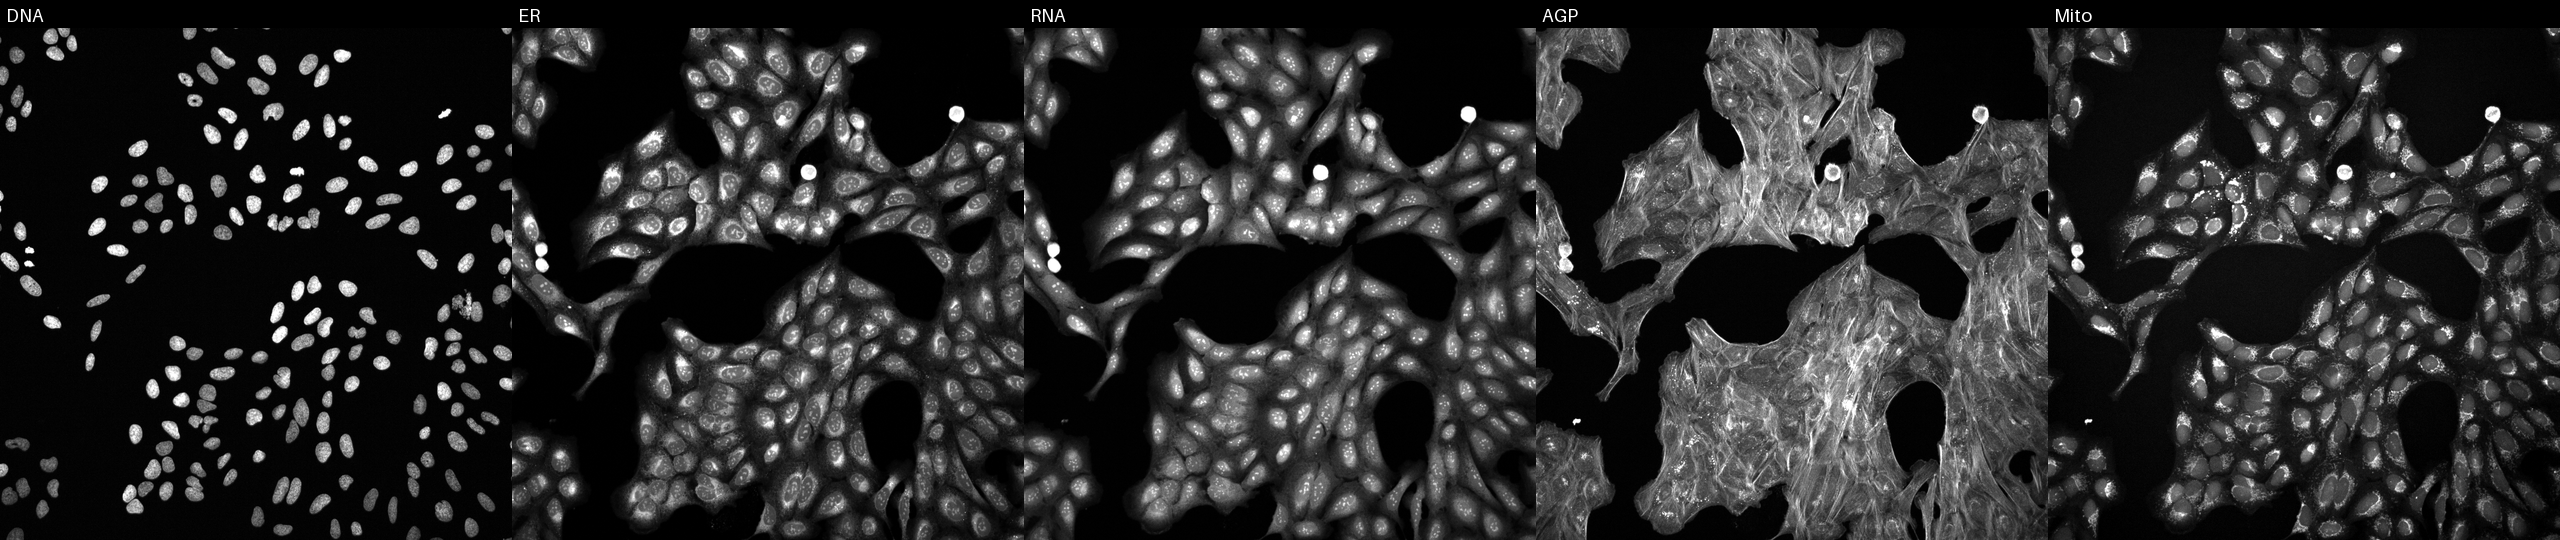
U2OS cells, Cell Painting assay, exposed to a small-molecule compound (InChIKey CEUORZQYGODEFX-UHFFFAOYSA-N) (JUMP id JCP2022_010654). Panels show, left to right, DNA, ER, RNA, AGP, and Mito. Each panel is percentile-stretched 16-bit fluorescence. Source 6, plate 110000293093, well P13.